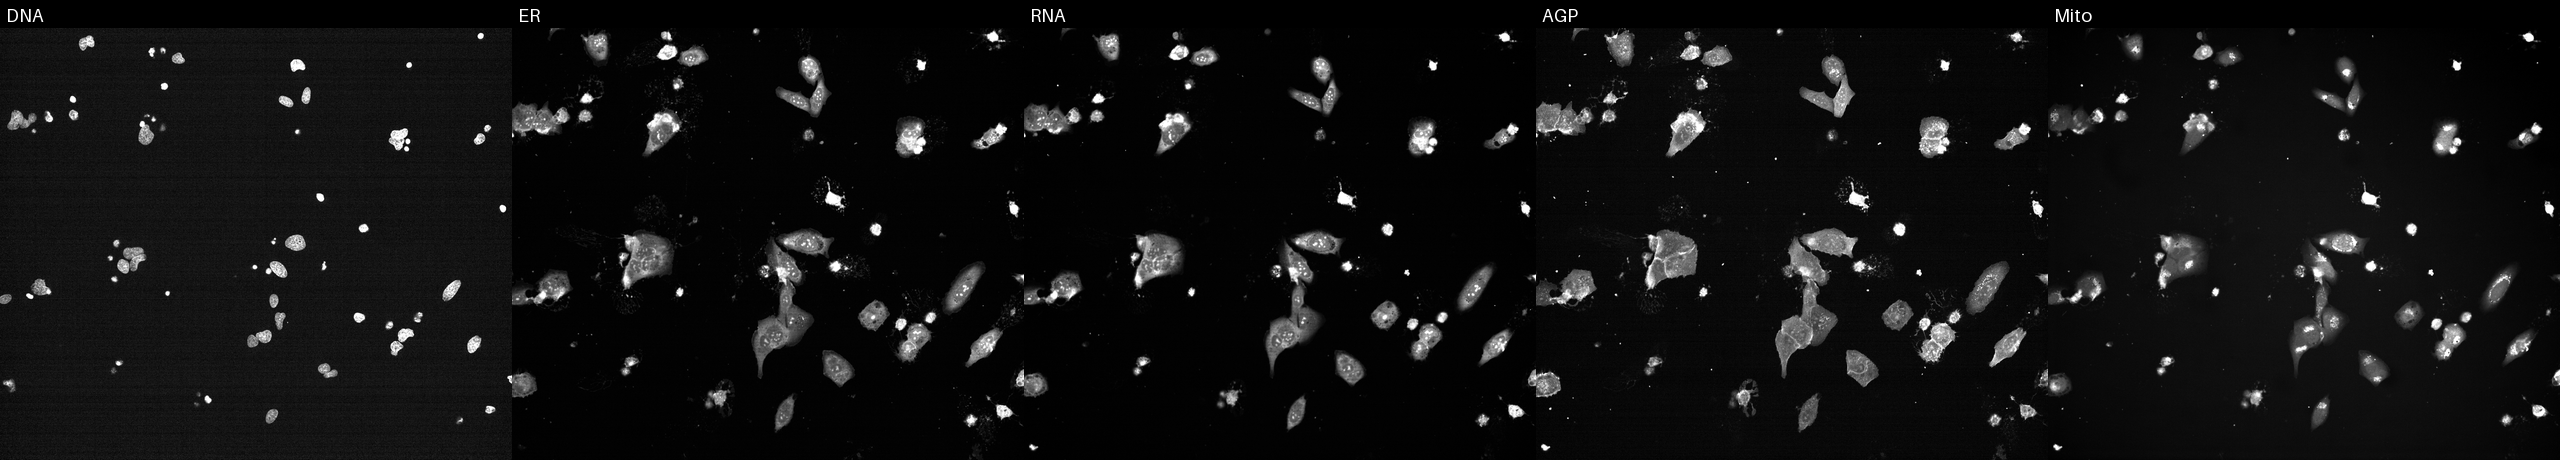
JUMP Cell Painting — TARGET2 plate. U2OS cells treated with a small-molecule compound (InChIKey UTBOEBCWXGDOGI-UHFFFAOYSA-N) (JUMP id JCP2022_091373). The five panels, left to right, show DNA, ER, RNA, AGP, and Mito.